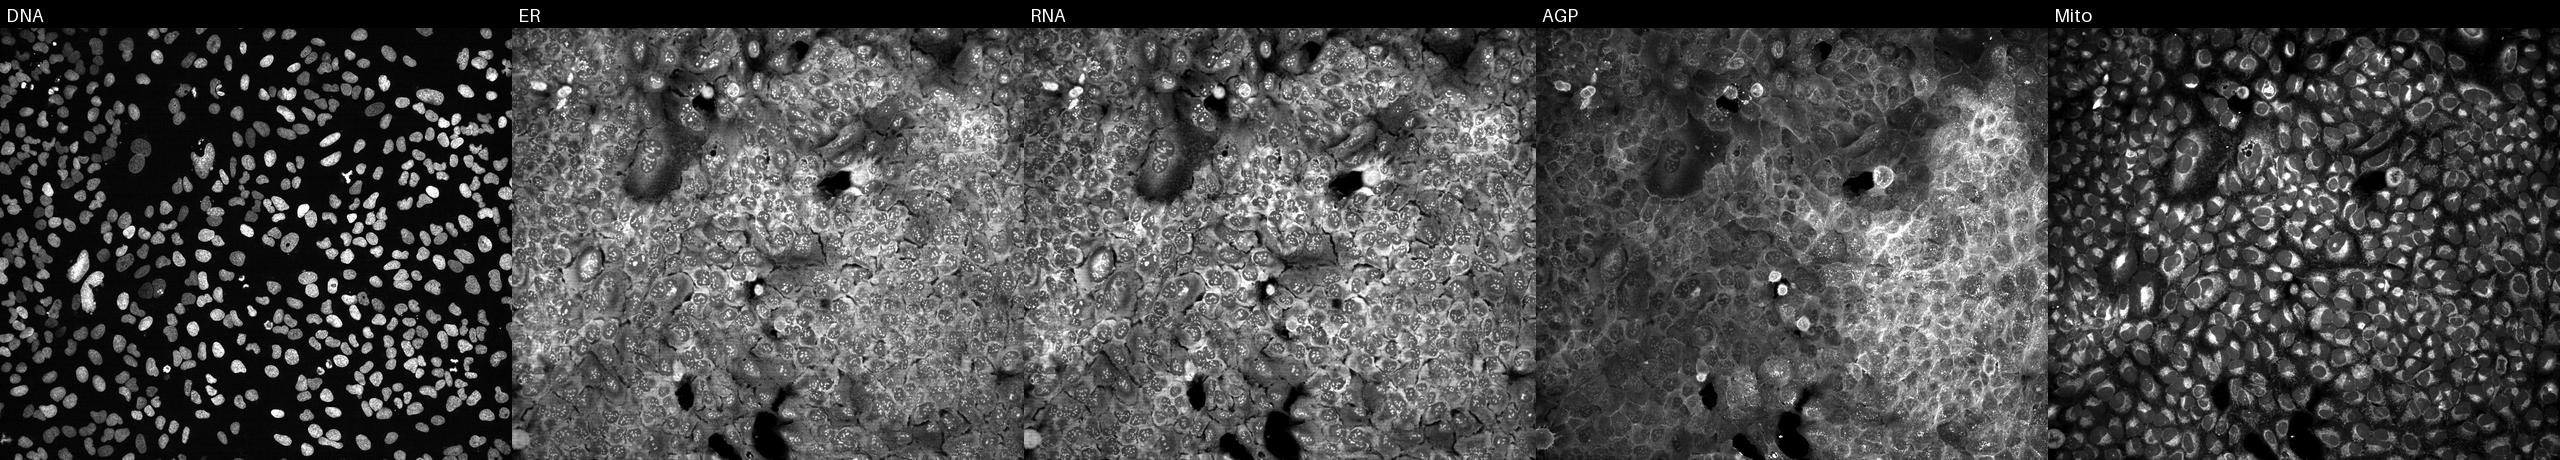
Five-channel Cell Painting image of U2OS cells following CRISPR knockout of PDDC1 (JUMP id JCP2022_804981). From left to right: Hoechst 33342, concanavalin A, SYTO 14, phalloidin and WGA, MitoTracker.